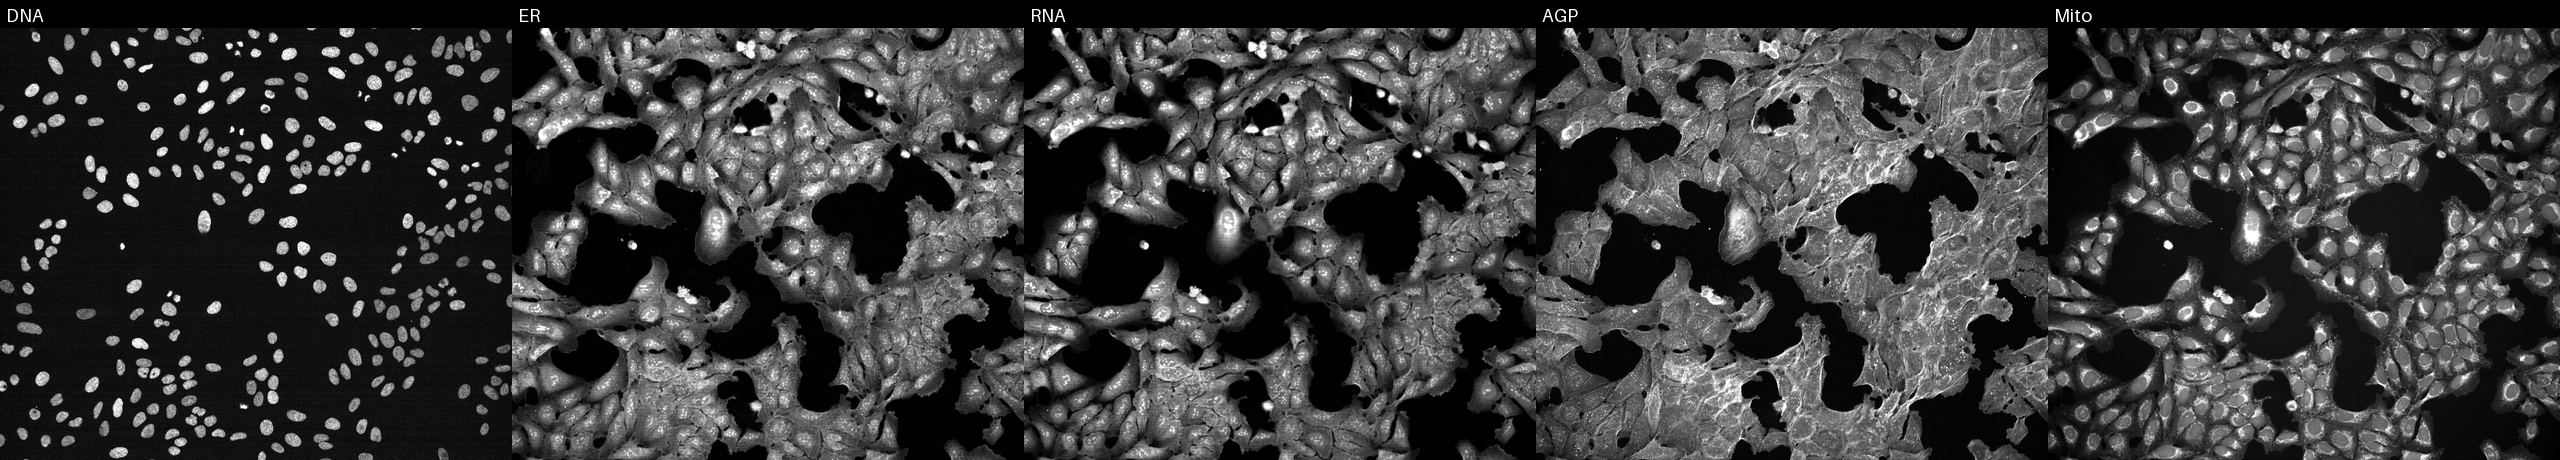
U2OS cells, Cell Painting assay, perturbed with a small-molecule compound (InChIKey JFUIMTGOQCQTPF-UHFFFAOYSA-N) [SMILES: O=C(NCCS(=O)(=O)c1ccc(C(F)(F)F)cn1)c1ccc(Cl)cc1] (JUMP id JCP2022_039503). From left to right: DNA (nuclei); ER (endoplasmic reticulum); RNA (nucleoli and cytoplasmic RNA); AGP (actin cytoskeleton, Golgi, and plasma membrane); Mito (mitochondria). Each panel is percentile-stretched 16-bit fluorescence. Source 7, plate CP3-SC1-25, well C20.